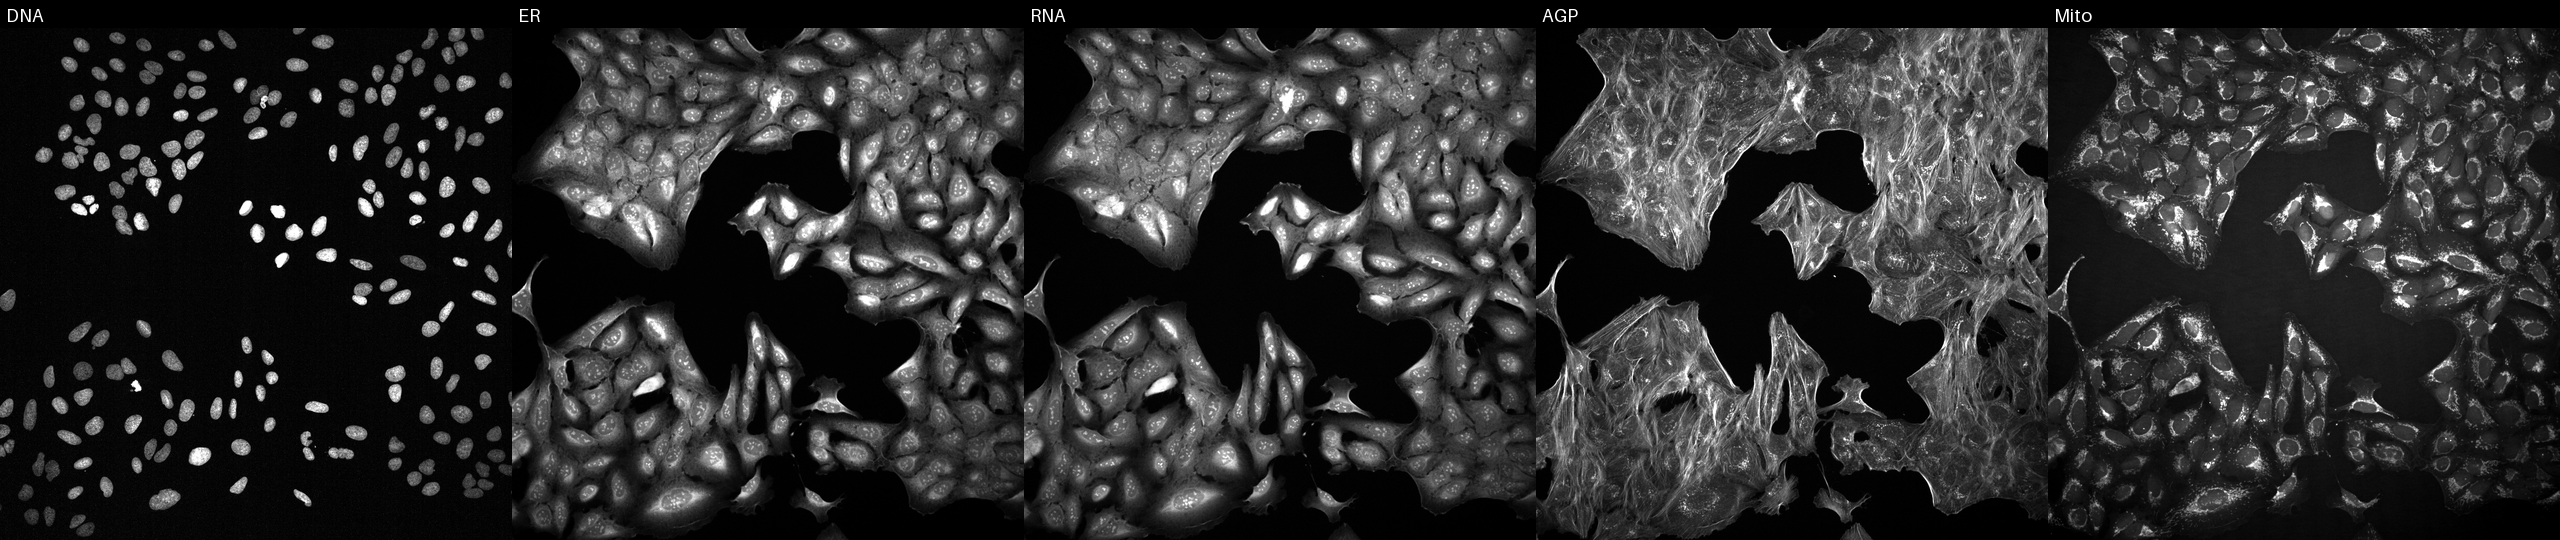
Five-channel Cell Painting image of U2OS cells treated with a small-molecule compound (InChIKey FYIBXBFDXNPBSF-UHFFFAOYSA-N) (JUMP id JCP2022_023781). Channels (left→right): DNA, ER, RNA, AGP, and Mito.